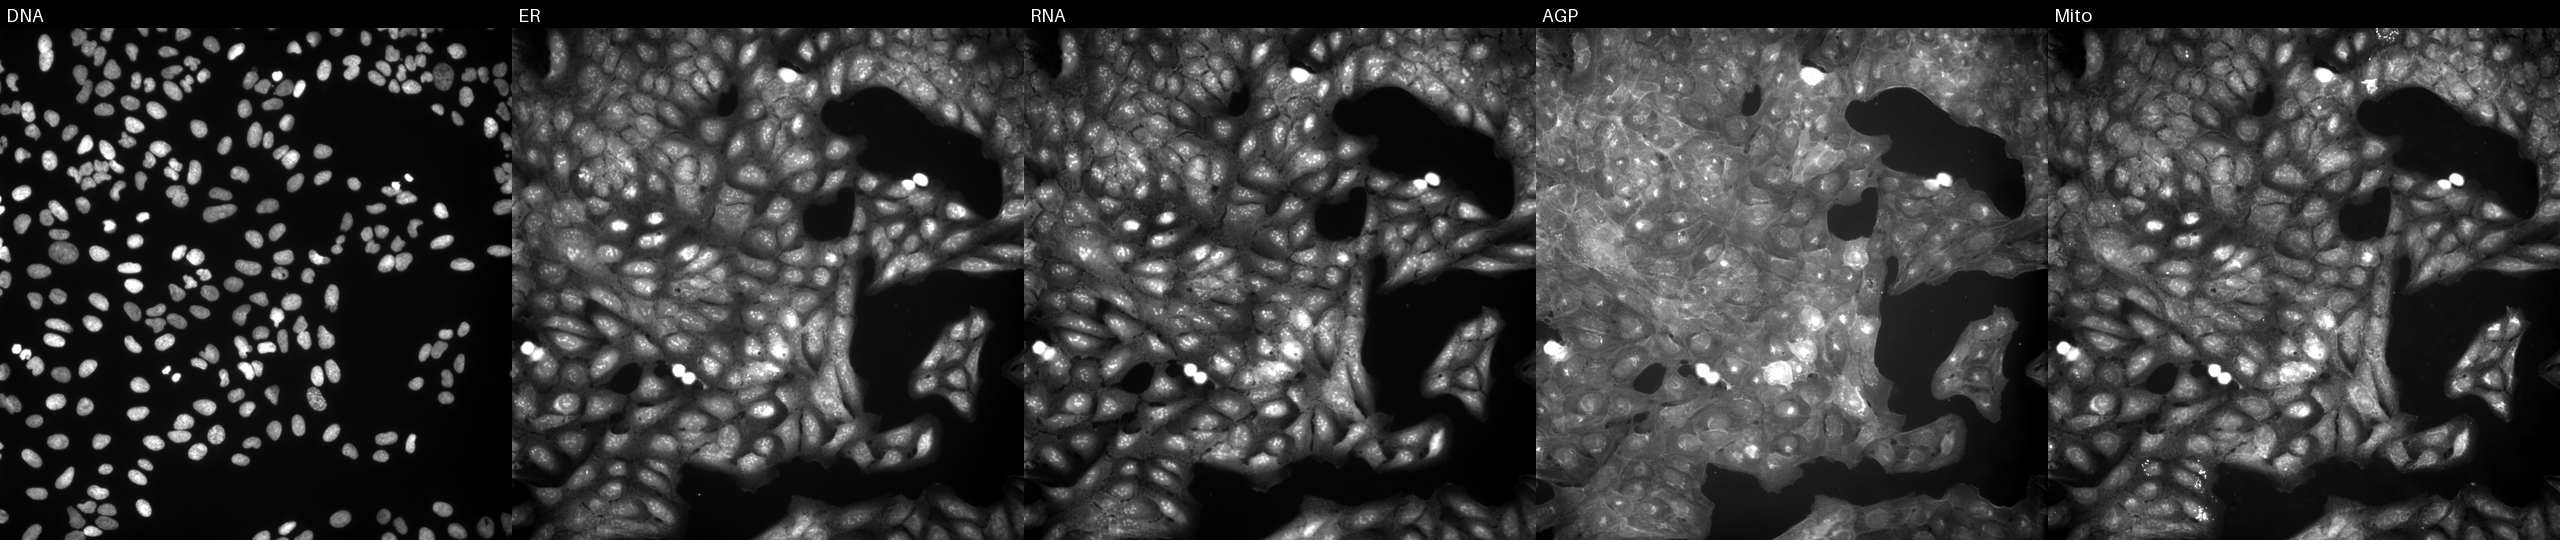
High-content fluorescence microscopy (Cell Painting). Cell line: U2OS. Perturbation: exposed to a small-molecule compound (InChIKey LCGVYGLDLGTJAP-UHFFFAOYSA-N) [SMILES: CCOC(=O)c1[nH]c2ccc(C)cc2c1CCCN1C(=O)c2ccccc2C1=O] (JUMP id JCP2022_048518). Panels show, left to right, Hoechst 33342, concanavalin A, SYTO 14, phalloidin and WGA, MitoTracker. Source 9, plate GR00003382, well C29.